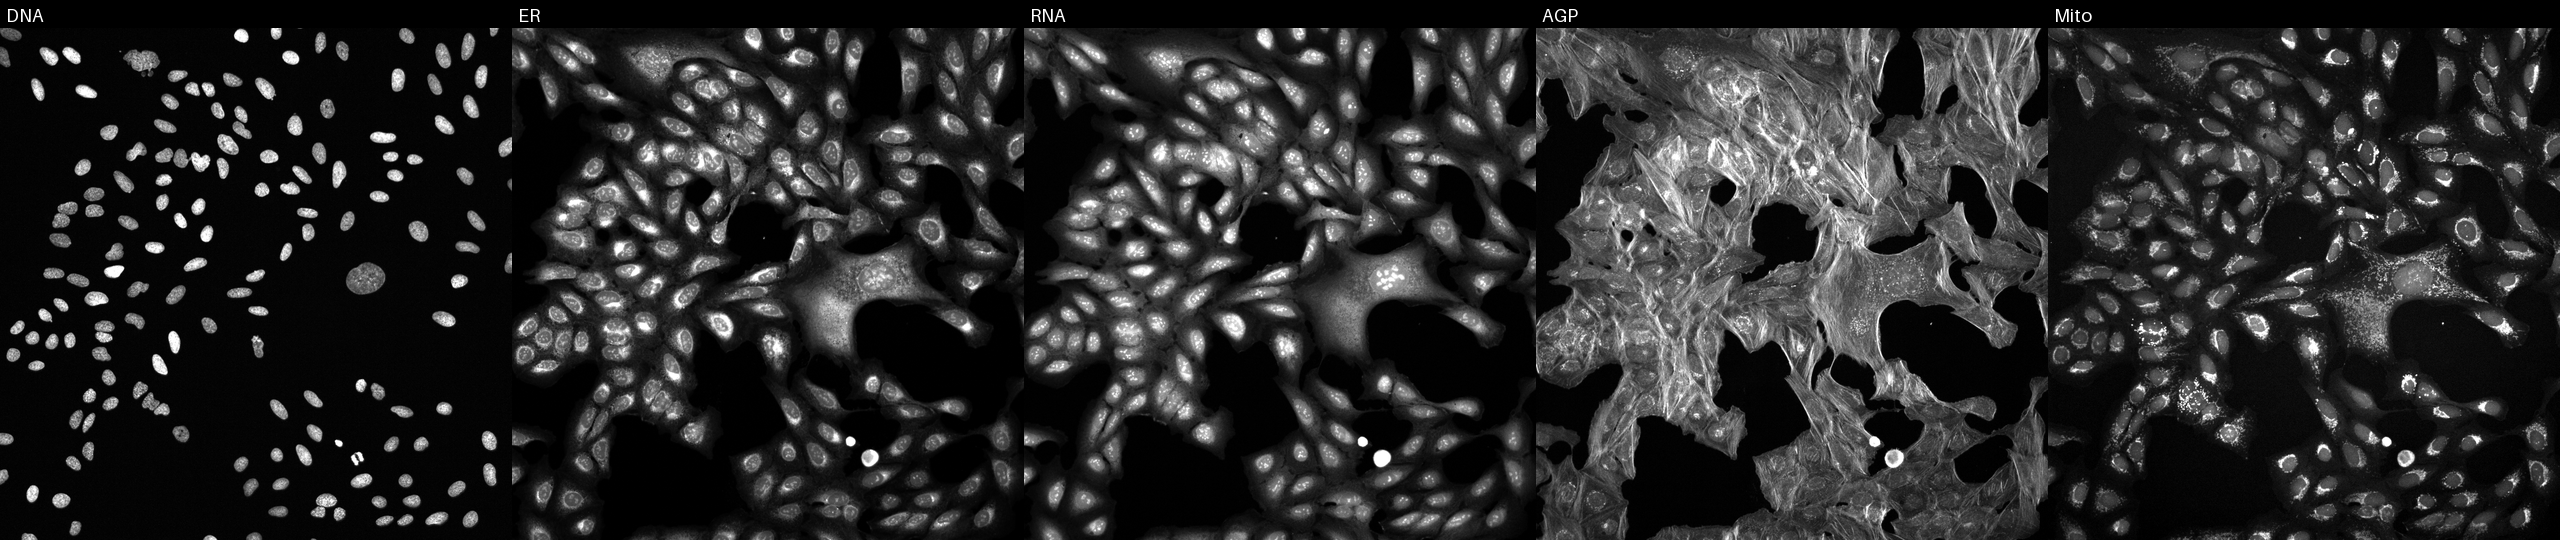
Five-channel Cell Painting image of U2OS cells perturbed with a small-molecule compound (JUMP id JCP2022_002118). The five panels, left to right, show DNA (nuclei); ER (endoplasmic reticulum); RNA (nucleoli and cytoplasmic RNA); AGP (actin cytoskeleton, Golgi, and plasma membrane); Mito (mitochondria). Source 6, plate 110000293081, well M19.